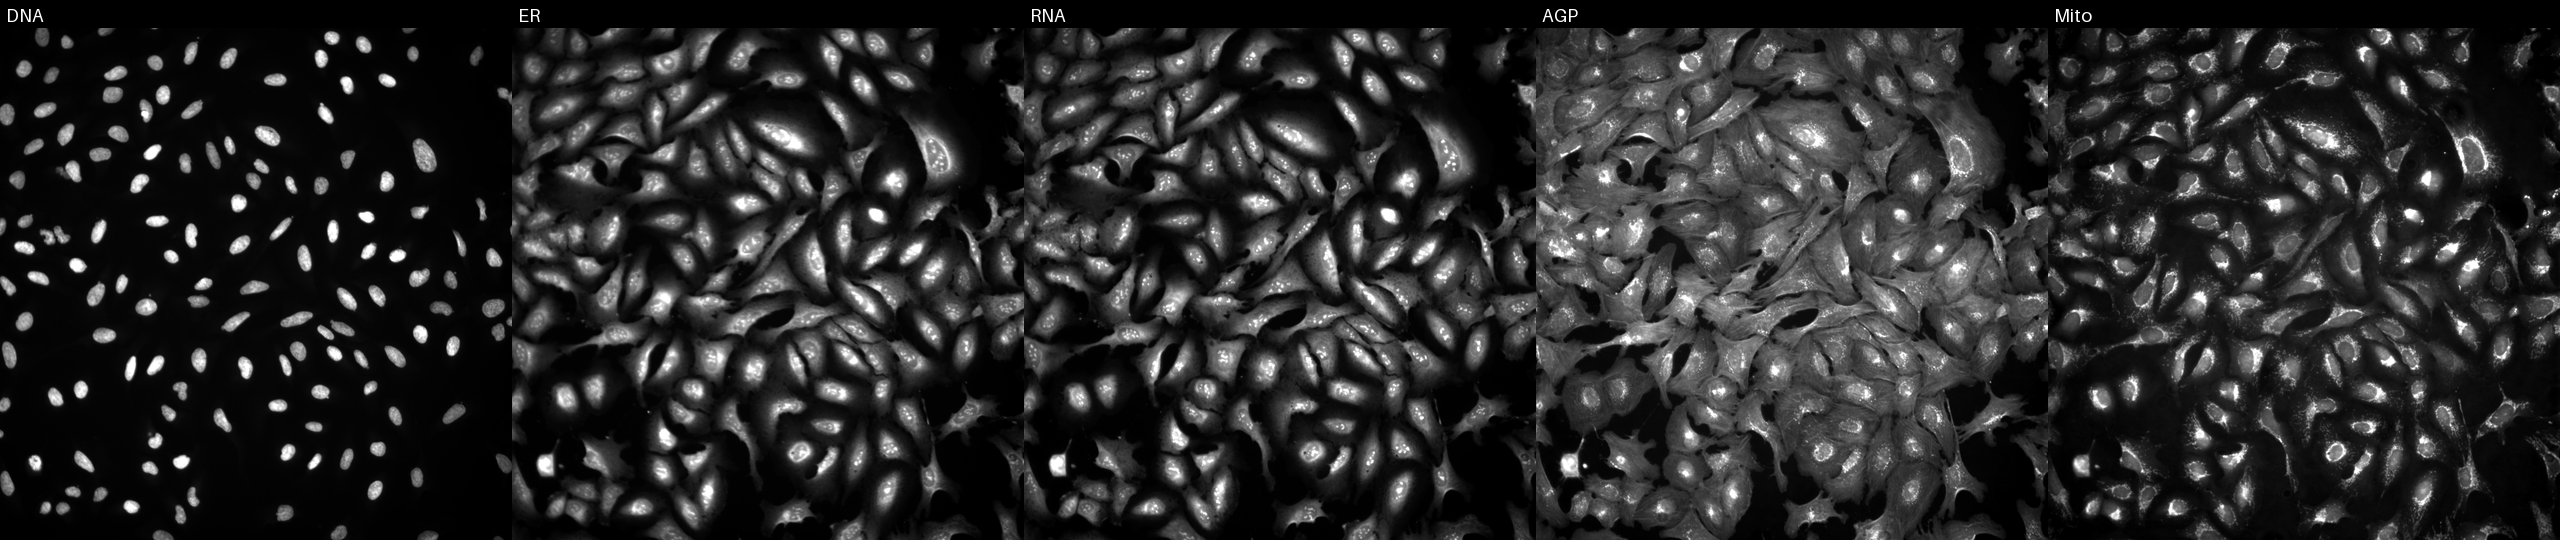
This image strip shows the five Cell Painting channels for a single field of U2OS cells transduced with an ORF construct for OBSCN (JUMP id JCP2022_911899). From left to right: DNA, ER, RNA, AGP, and Mito. Source 4, plate BR00123945, well H04.